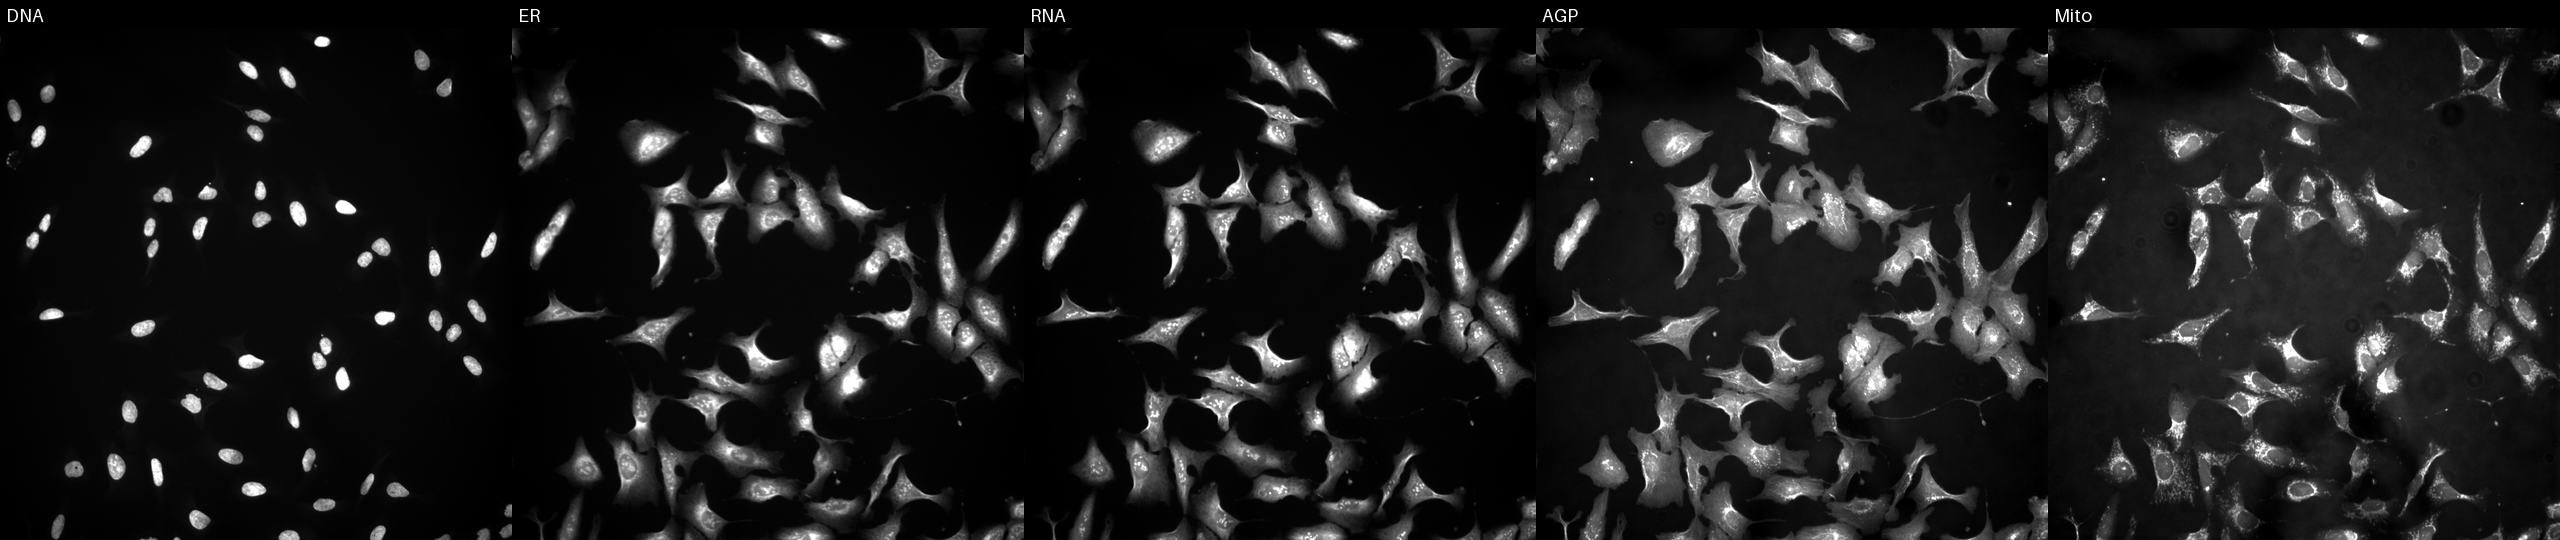
U2OS cells, Cell Painting assay, overexpressing SLC25A43 via ORF transduction. Panels show, left to right, Hoechst 33342, concanavalin A, SYTO 14, phalloidin and WGA, MitoTracker. Each panel is percentile-stretched 16-bit fluorescence.